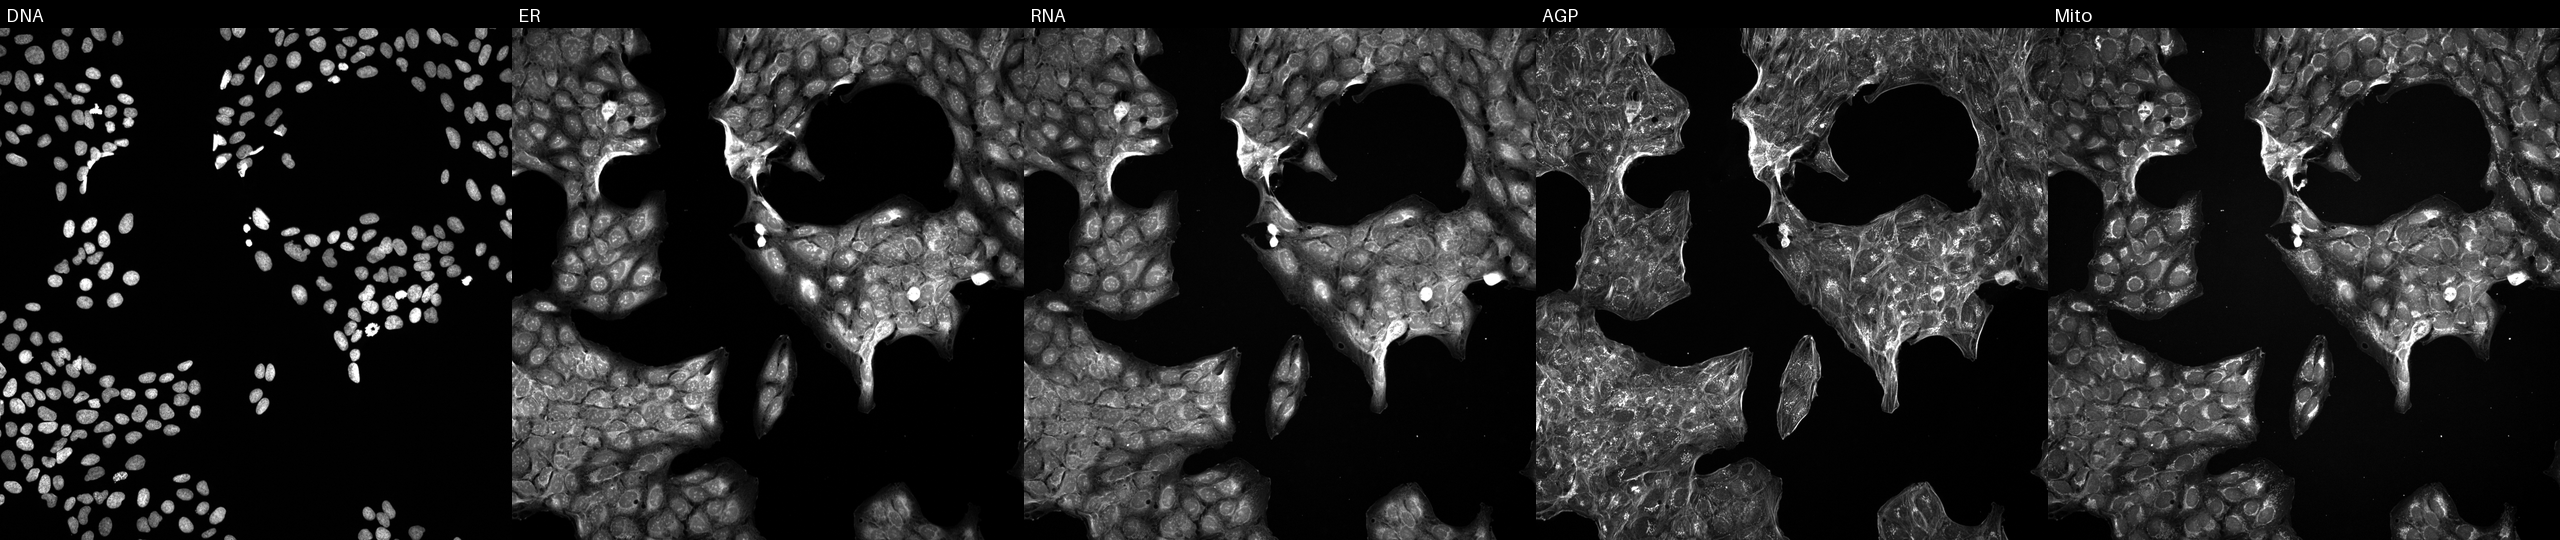
High-content fluorescence microscopy (Cell Painting). Cell line: U2OS. Perturbation: exposed to the positive-control compound LY2109761. Channels (left→right): Hoechst 33342, concanavalin A, SYTO 14, phalloidin and WGA, MitoTracker.